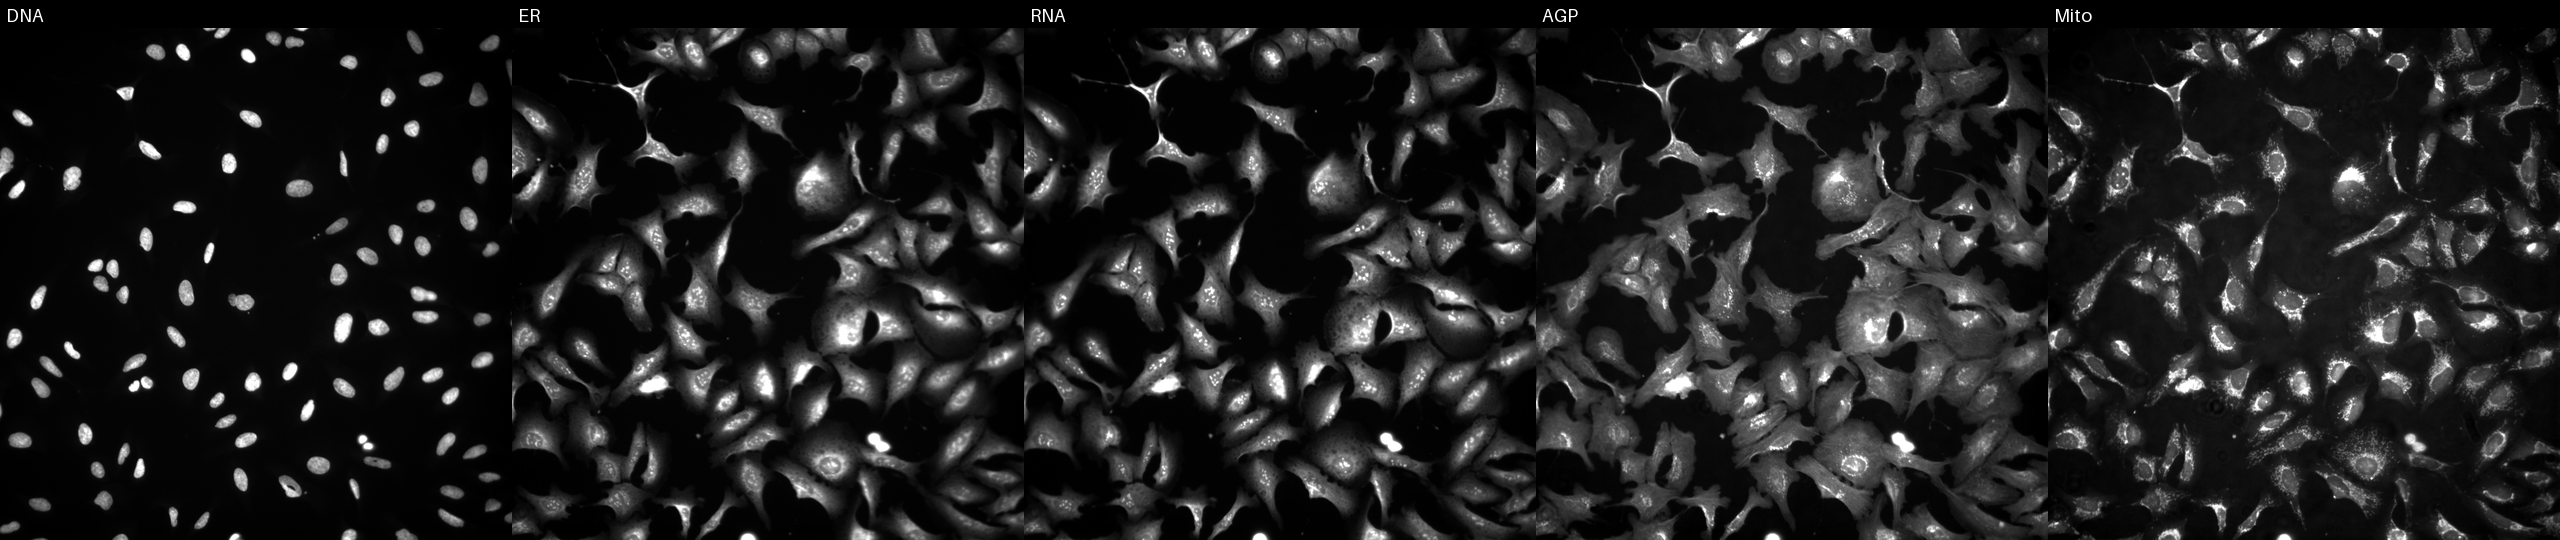
U2OS cells, Cell Painting assay, transduced with an ORF construct for RPL23A (JUMP id JCP2022_909643). Channels (left→right): DNA (nuclei); ER (endoplasmic reticulum); RNA (nucleoli and cytoplasmic RNA); AGP (actin cytoskeleton, Golgi, and plasma membrane); Mito (mitochondria). Each panel is percentile-stretched 16-bit fluorescence.